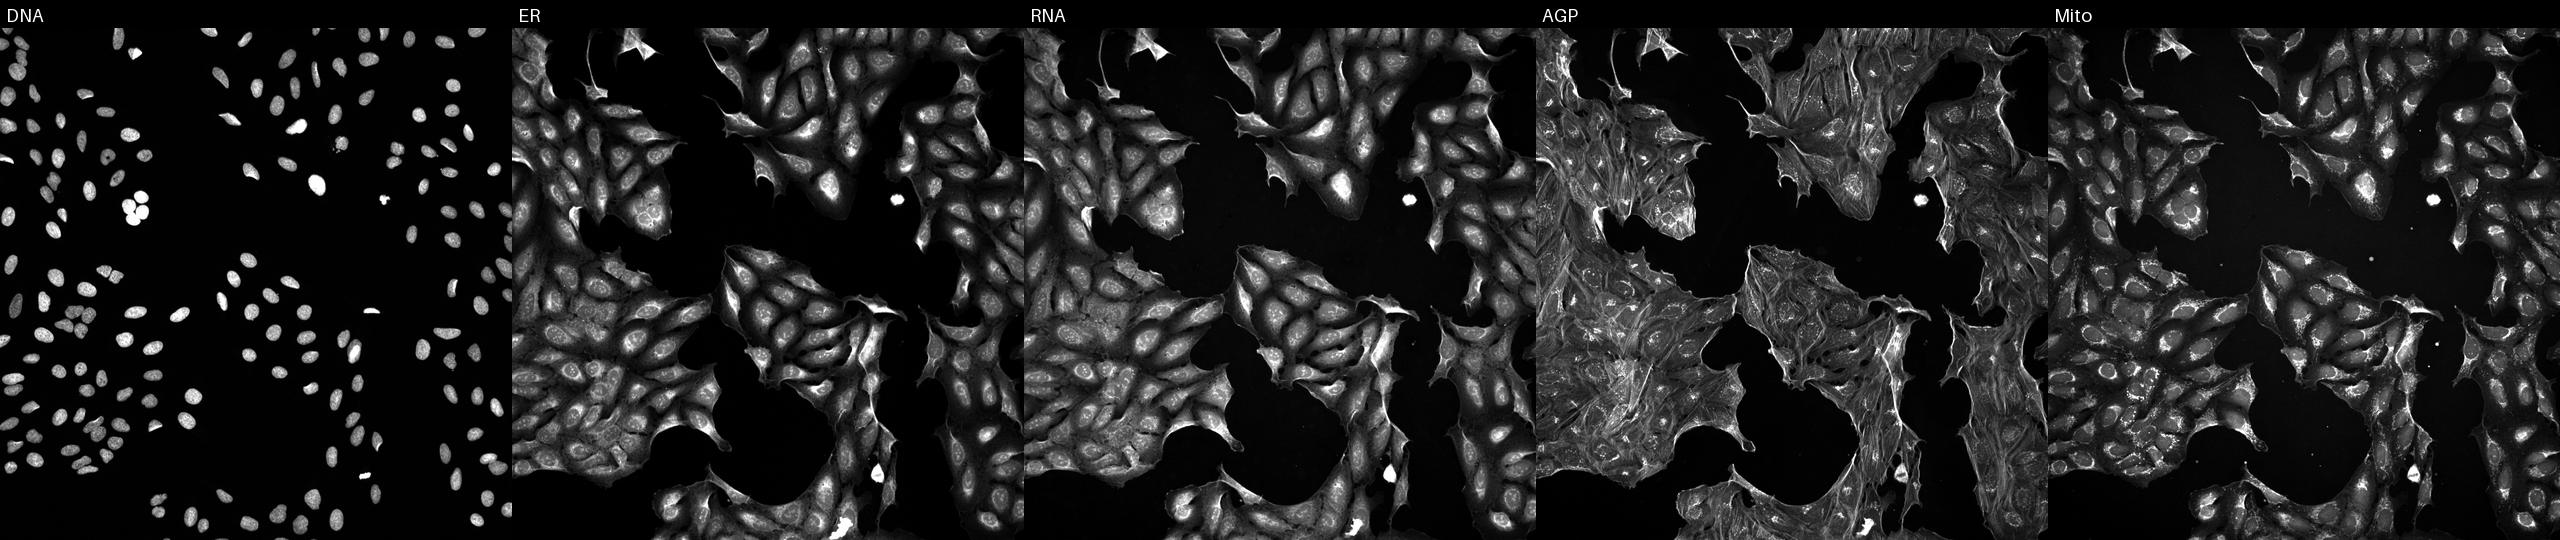
From left to right: DNA (nuclei); ER (endoplasmic reticulum); RNA (nucleoli and cytoplasmic RNA); AGP (actin cytoskeleton, Golgi, and plasma membrane); Mito (mitochondria). U2OS osteosarcoma cells exposed to a small-molecule compound (InChIKey XQYASZNUFDVMFH-UHFFFAOYSA-N) [SMILES: CC1CN(Cc2ccc(F)cc2)CCN1C(=O)COc1ccc(Cl)cc1NC(N)=O] (JUMP id JCP2022_105456). Cell Painting assay, JUMP-CP dataset. Source 5, plate ACPJUM032, well C01.